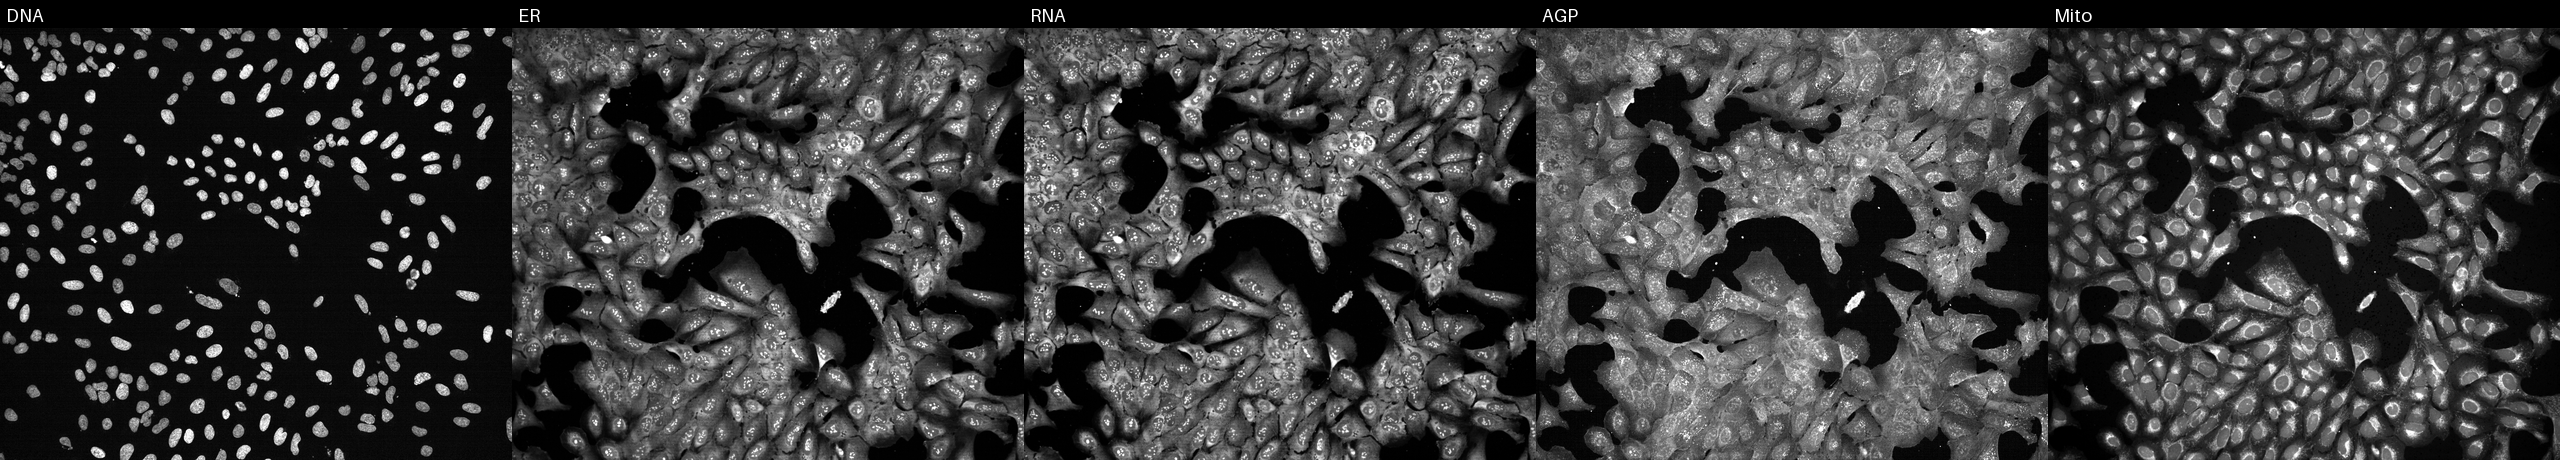
Five-channel Cell Painting image of U2OS cells CRISPR-edited to disrupt SLC1A2 (JUMP id JCP2022_806408). Channels (left→right): Hoechst 33342, concanavalin A, SYTO 14, phalloidin and WGA, MitoTracker.